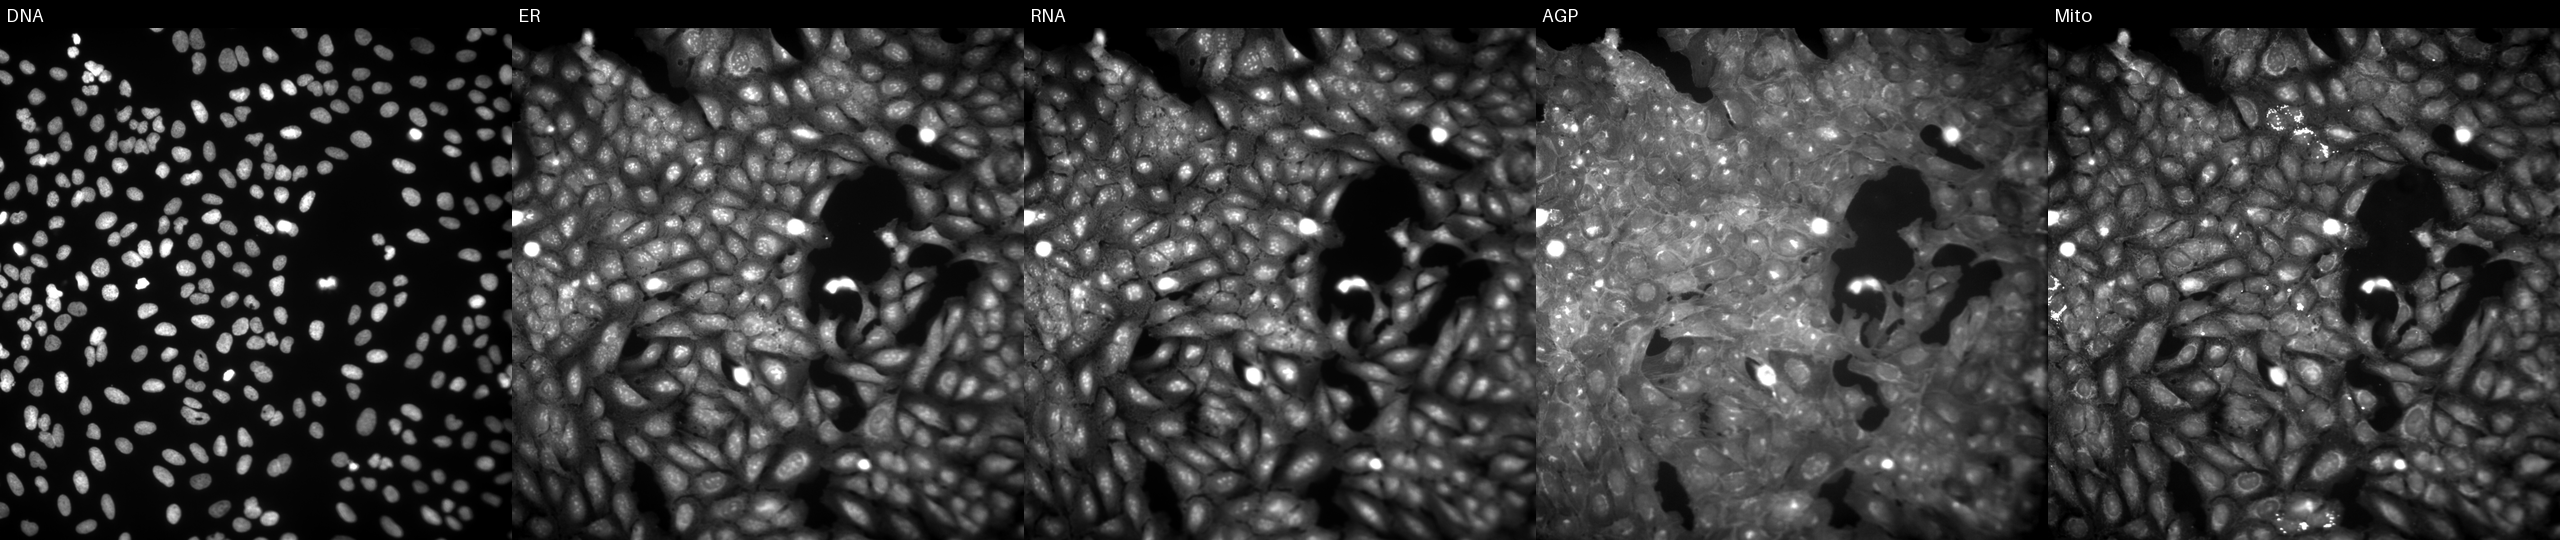
High-content fluorescence microscopy (Cell Painting). Cell line: U2OS. Perturbation: treated with TC-S-7004 (positive-control compound) (JUMP id JCP2022_012818). Panels show, left to right, DNA, ER, RNA, AGP, and Mito.